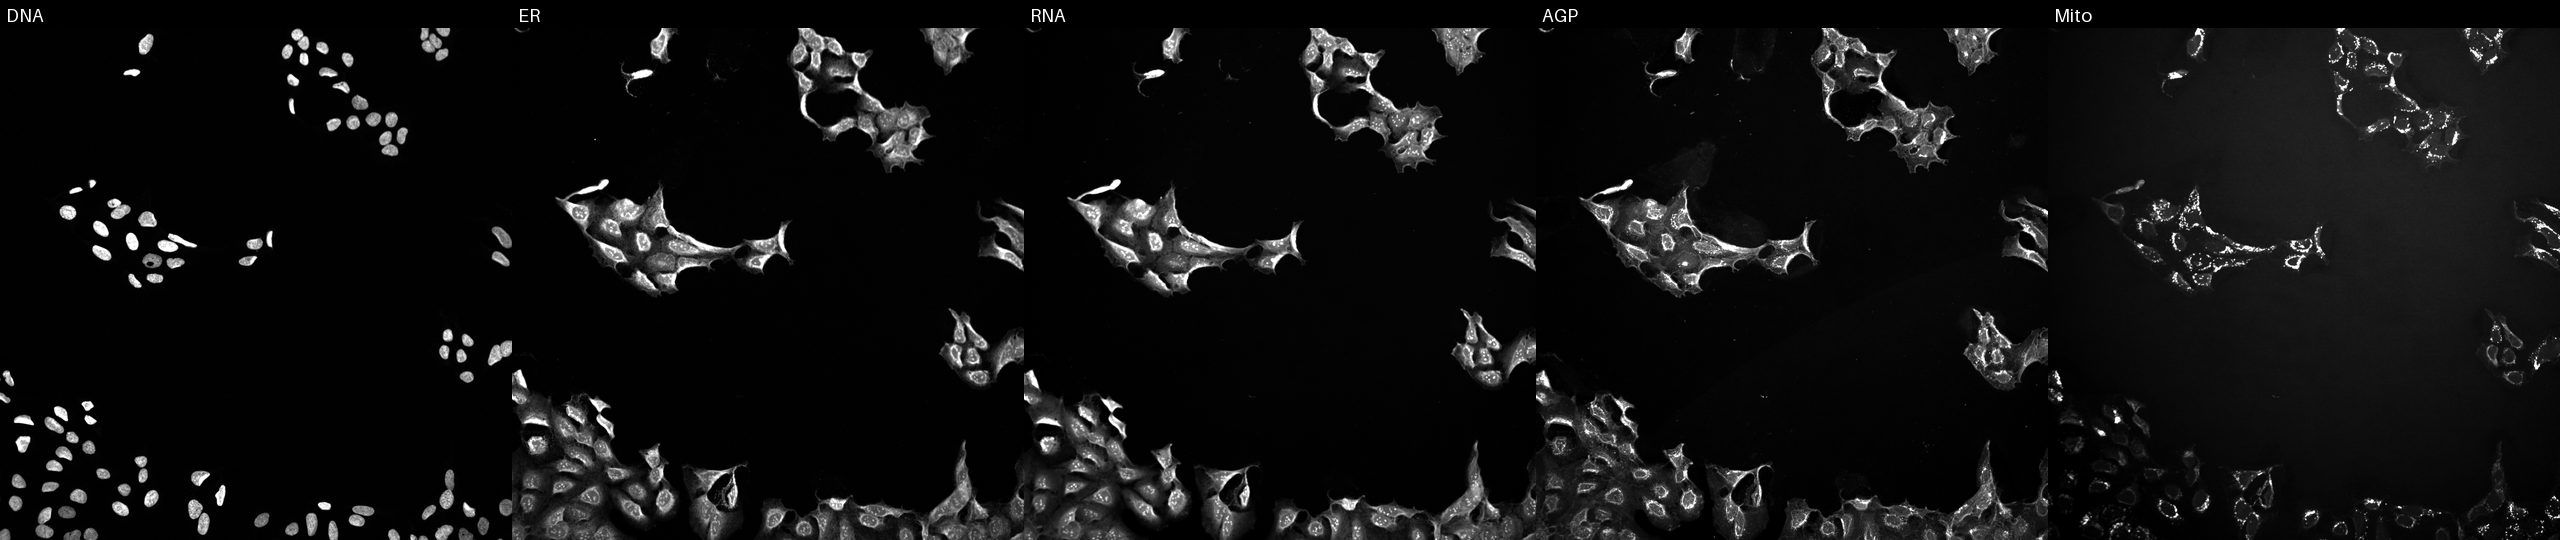
U2OS cells, Cell Painting assay, exposed to a small-molecule compound. From left to right: DNA, ER, RNA, AGP, and Mito. Each panel is percentile-stretched 16-bit fluorescence.